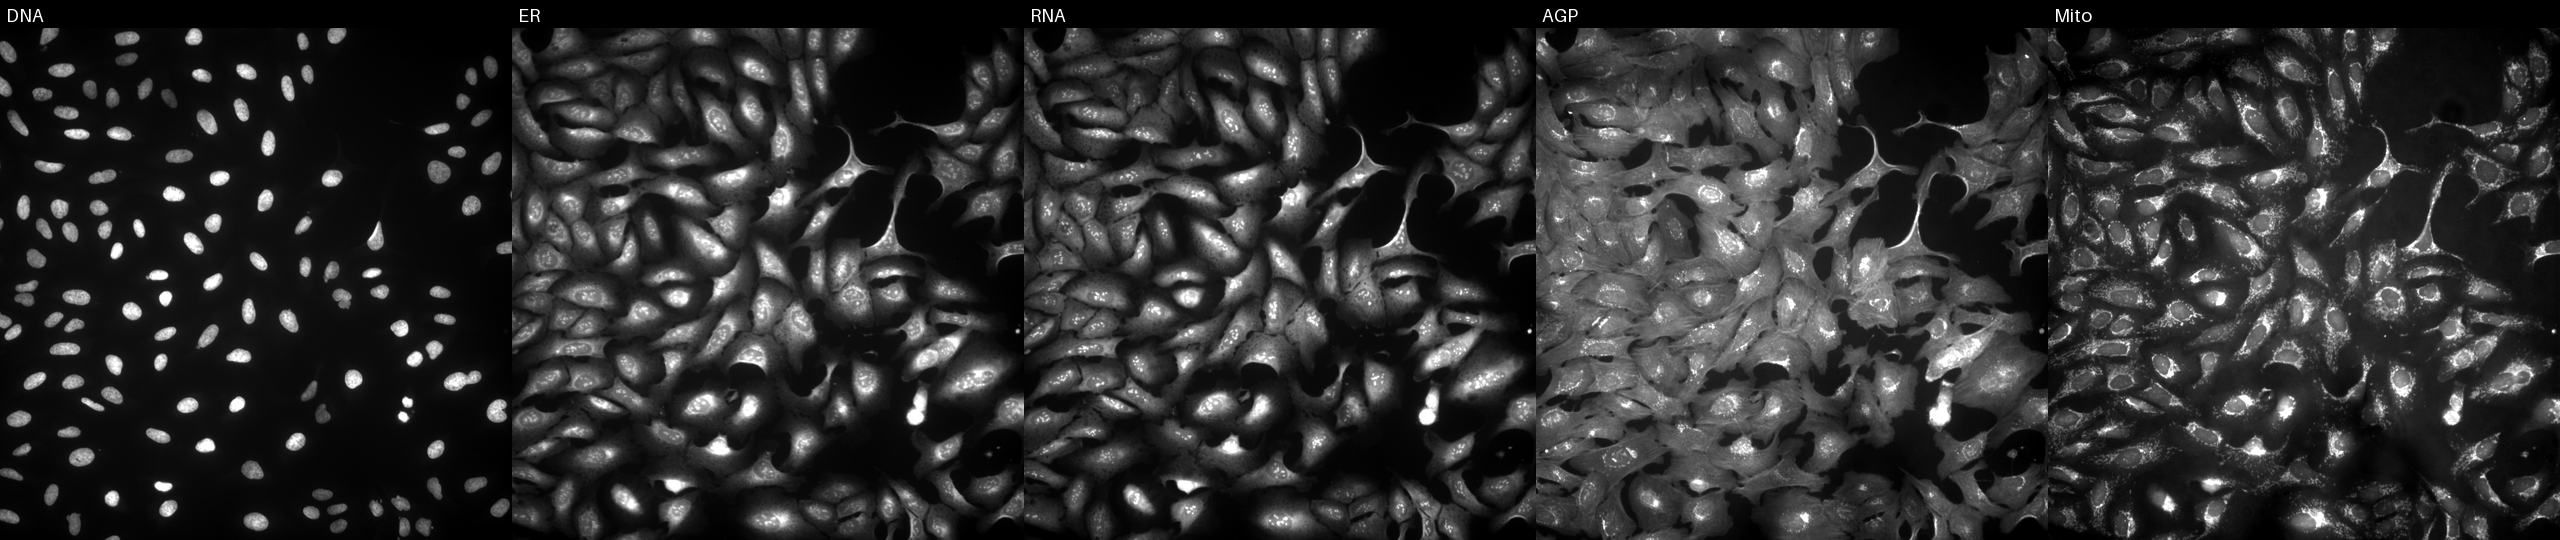
This image strip shows the five Cell Painting channels for a single field of U2OS cells untreated (empty-well control). Channels (left→right): DNA, ER, RNA, AGP, and Mito. Source 4, plate BR00123506, well H05.